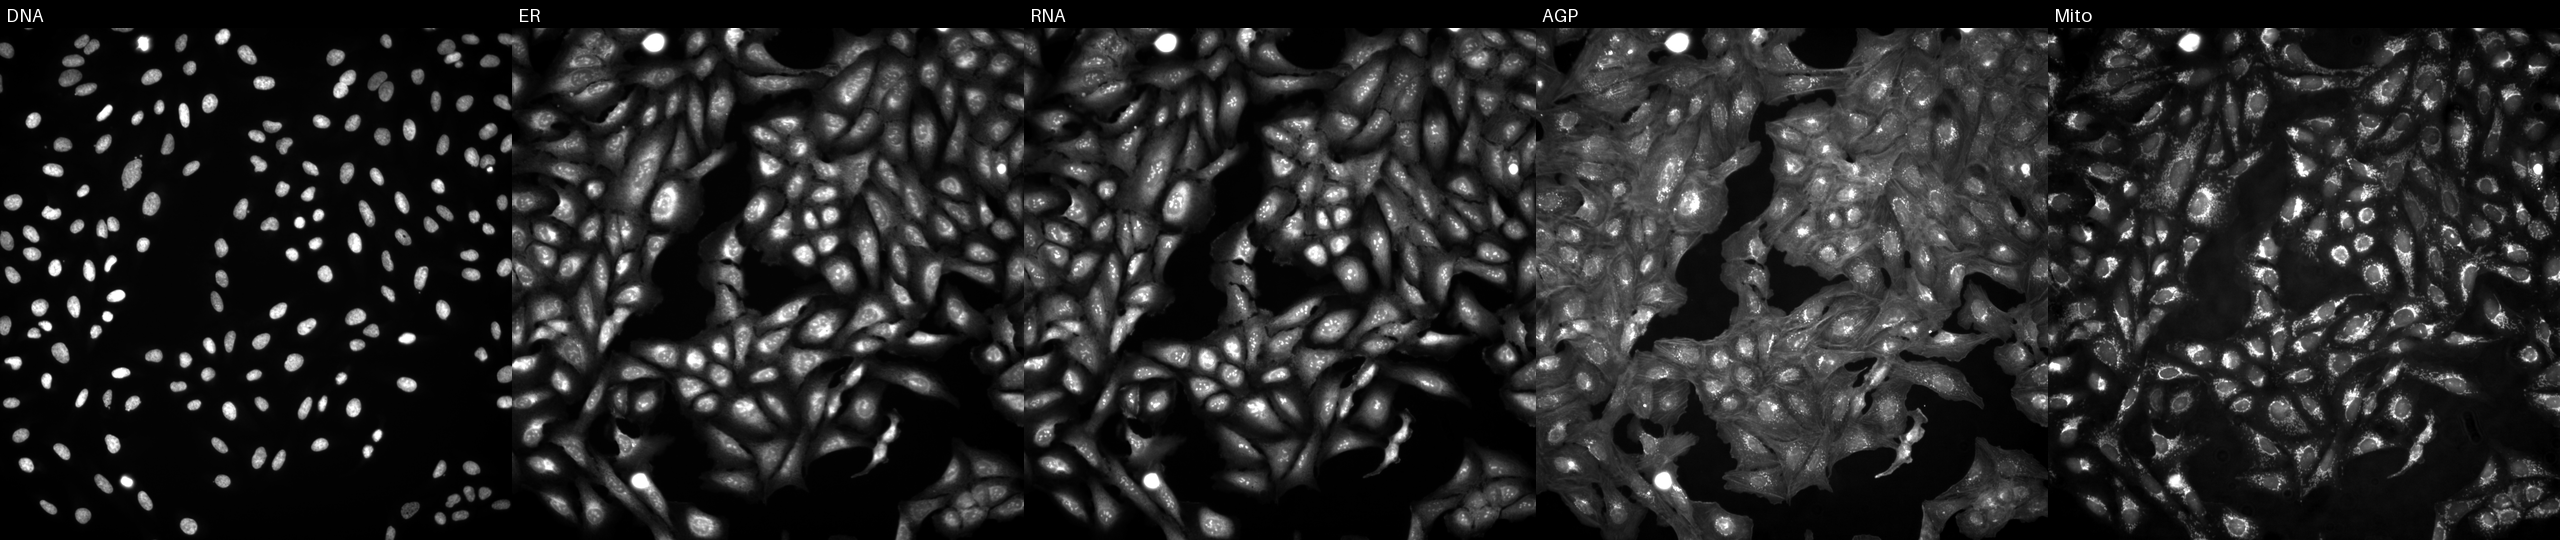
Five-channel Cell Painting image of U2OS cells in an empty control well (no perturbation). From left to right: Hoechst 33342, concanavalin A, SYTO 14, phalloidin and WGA, MitoTracker.